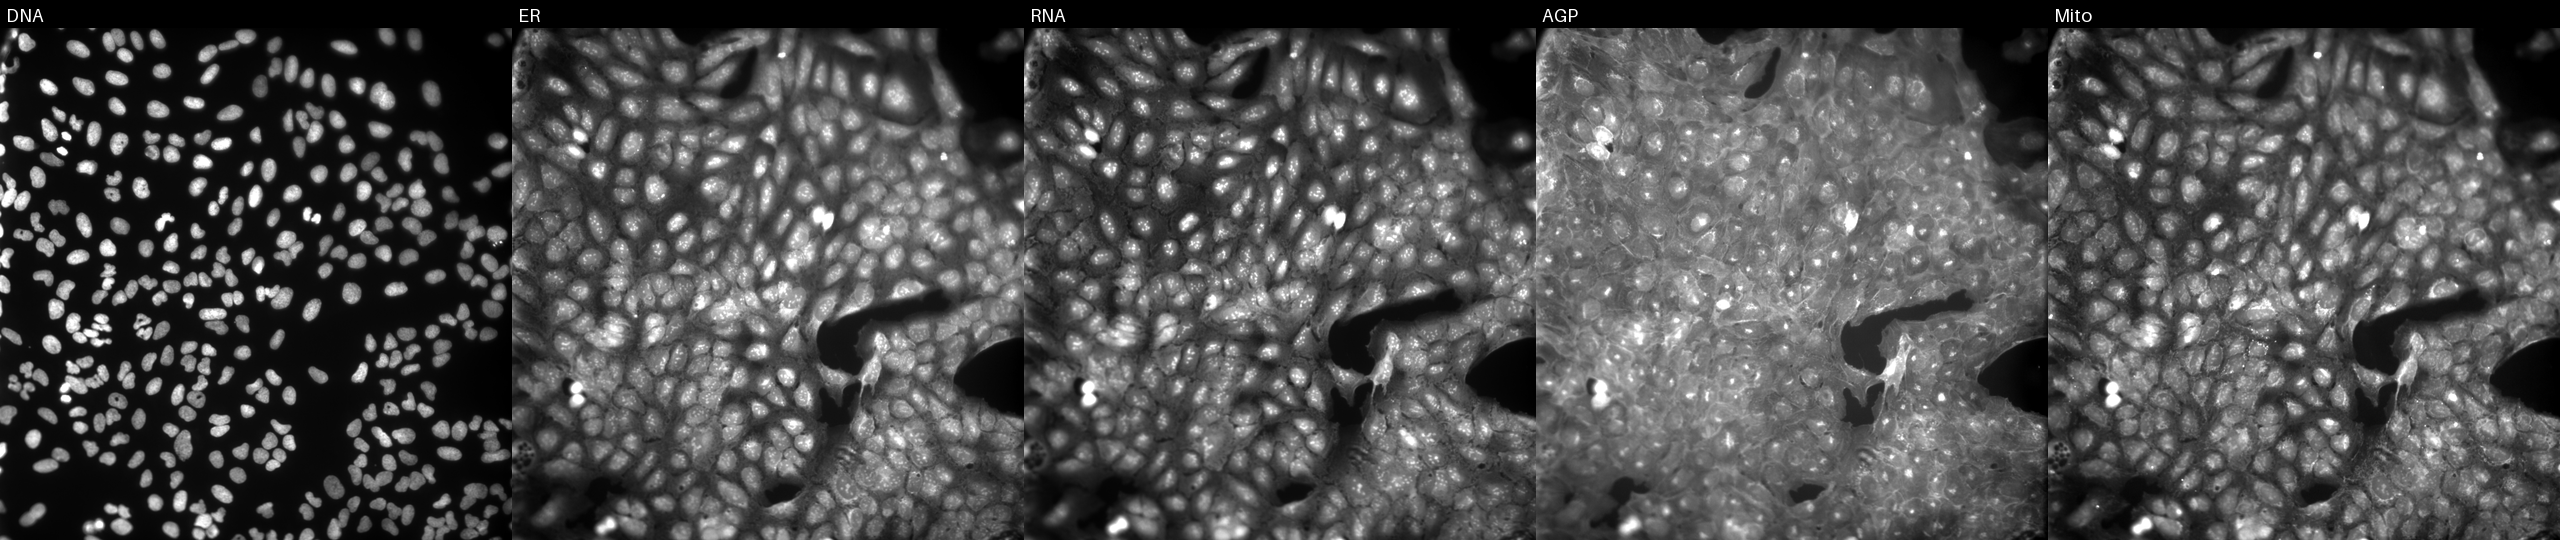
JUMP Cell Painting — COMPOUND plate. U2OS cells treated with a small-molecule compound (InChIKey FTOUXAIXDSRQEX-UHFFFAOYSA-N) (JUMP id JCP2022_022864). Channels (left→right): DNA (nuclei); ER (endoplasmic reticulum); RNA (nucleoli and cytoplasmic RNA); AGP (actin cytoskeleton, Golgi, and plasma membrane); Mito (mitochondria).